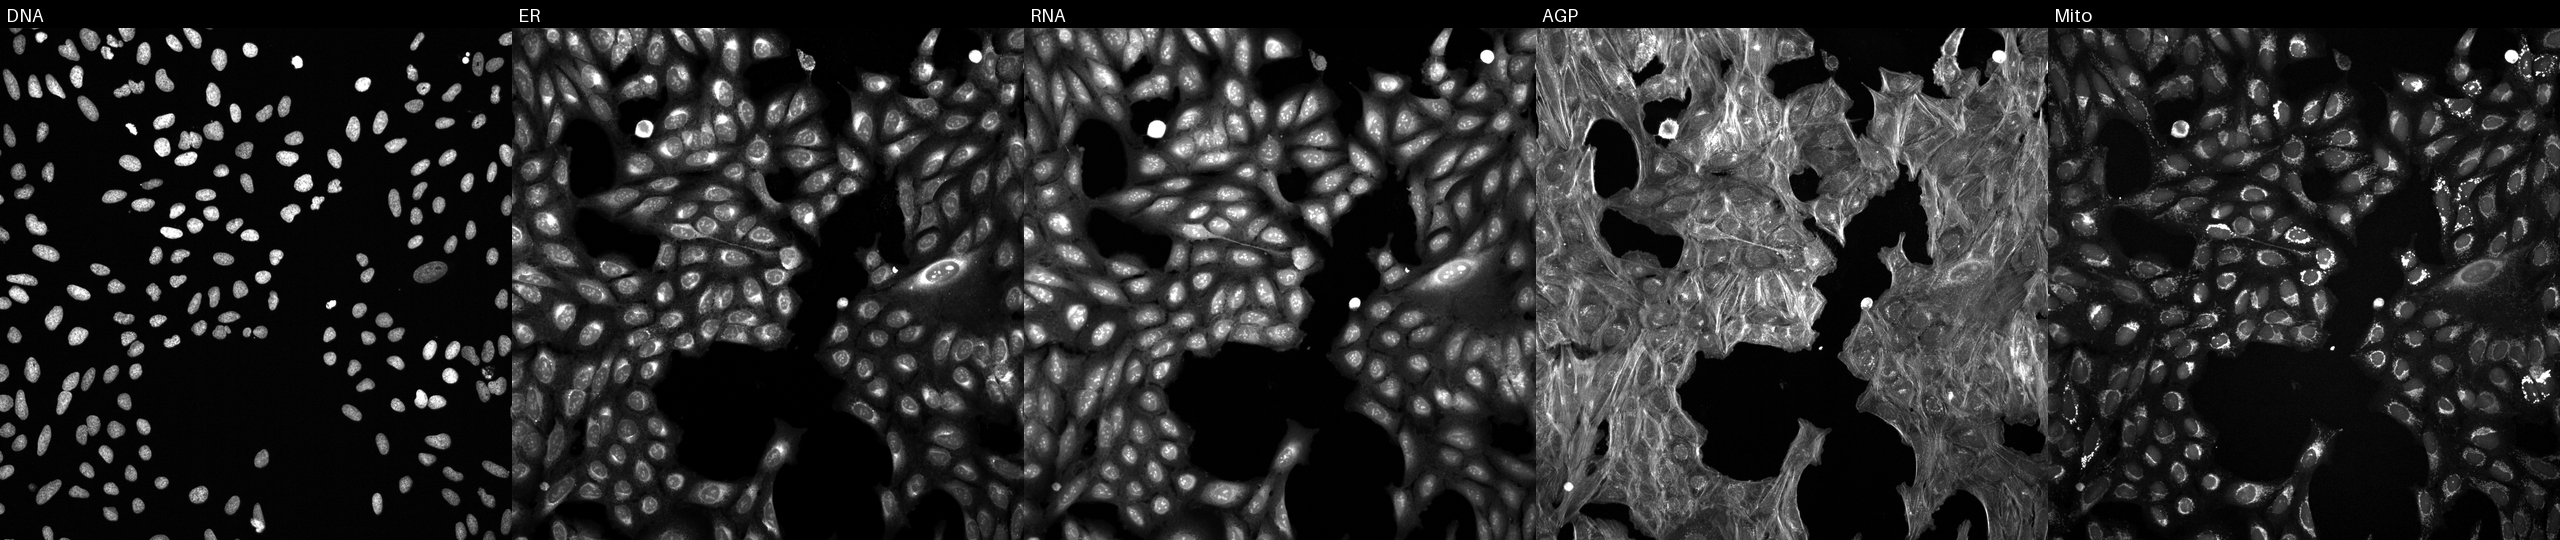
JUMP Cell Painting — TARGET2 plate. U2OS cells exposed to a small-molecule compound (InChIKey ALOBUEHUHMBRLE-UHFFFAOYSA-N) (JUMP id JCP2022_002206). From left to right: Hoechst 33342, concanavalin A, SYTO 14, phalloidin and WGA, MitoTracker. Source 6, plate 110000293081, well K20.